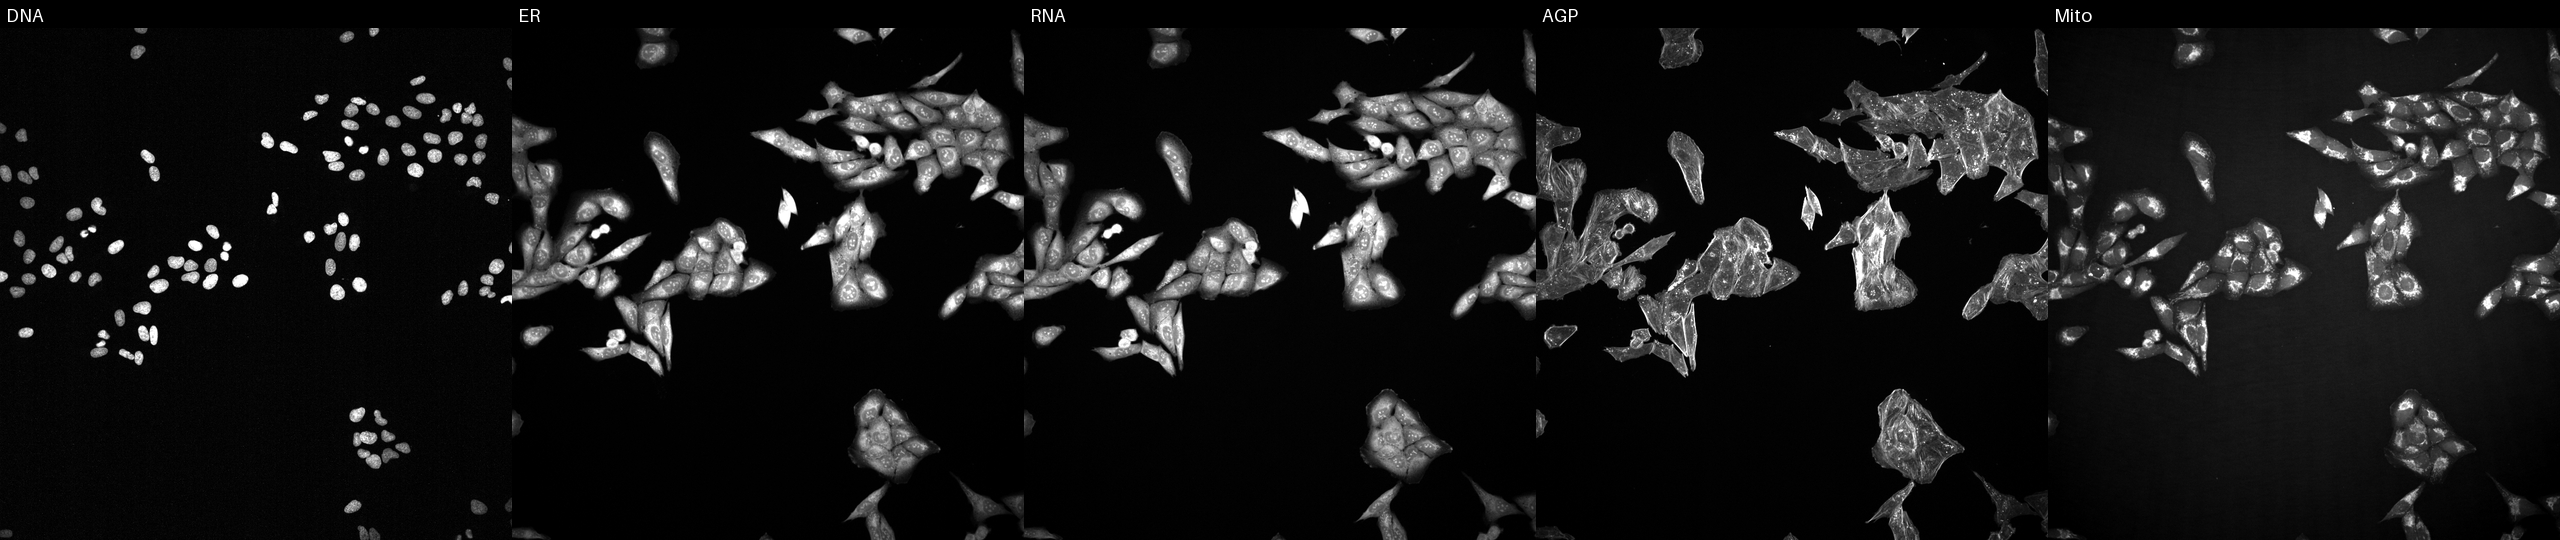
This image strip shows the five Cell Painting channels for a single field of U2OS cells exposed to a small-molecule compound (InChIKey JVCWPUFNLFSKFS-UHFFFAOYSA-N). Panels show, left to right, Hoechst 33342, concanavalin A, SYTO 14, phalloidin and WGA, MitoTracker.